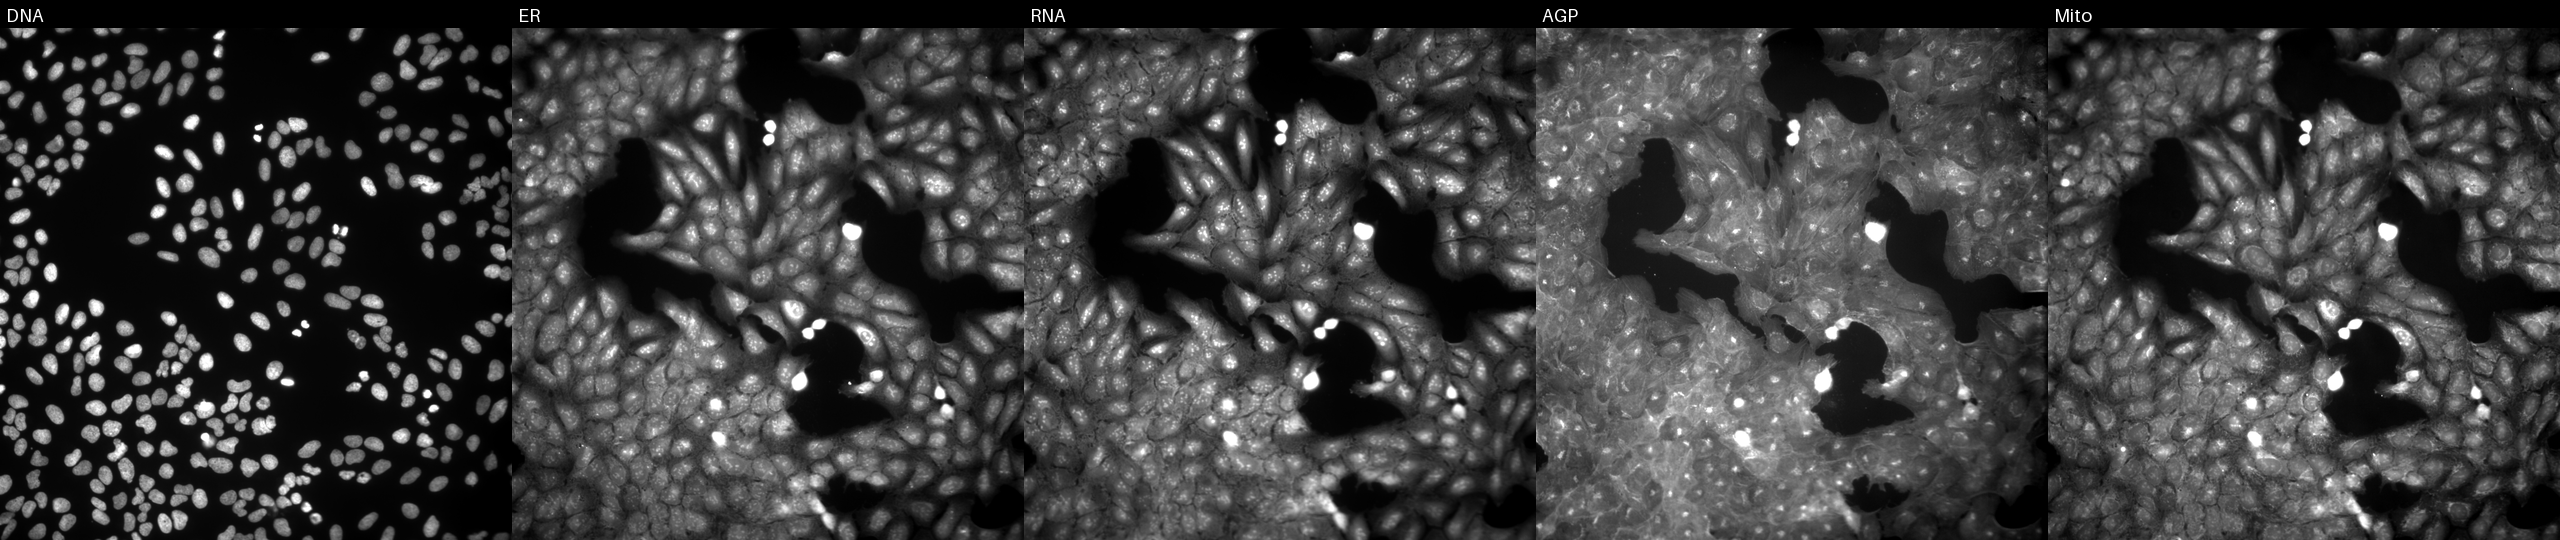
U2OS cells, Cell Painting assay, treated with a small-molecule compound (InChIKey WHBHVWJCYADVEO-UHFFFAOYSA-N) (JUMP id JCP2022_098696). The five panels, left to right, show DNA (nuclei); ER (endoplasmic reticulum); RNA (nucleoli and cytoplasmic RNA); AGP (actin cytoskeleton, Golgi, and plasma membrane); Mito (mitochondria). Each panel is percentile-stretched 16-bit fluorescence. Source 9, plate GR00003381, well W37.